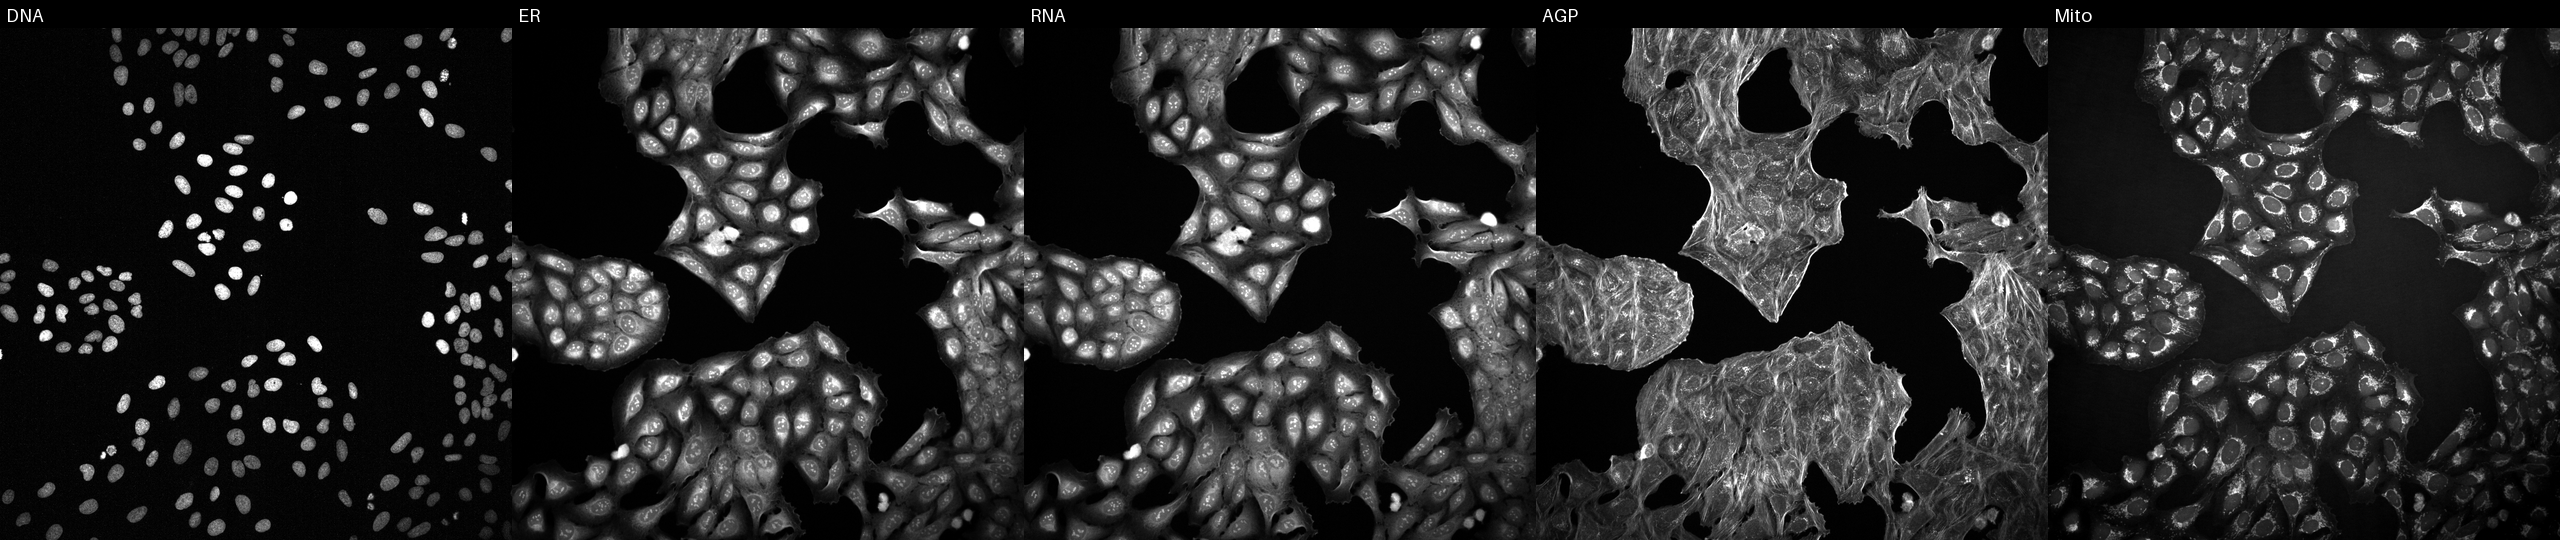
From left to right: DNA, ER, RNA, AGP, and Mito. U2OS osteosarcoma cells treated with DMSO vehicle only (negative control) (JUMP id JCP2022_033924). Cell Painting assay, JUMP-CP dataset. Source 2, plate 1053600674, well N01.